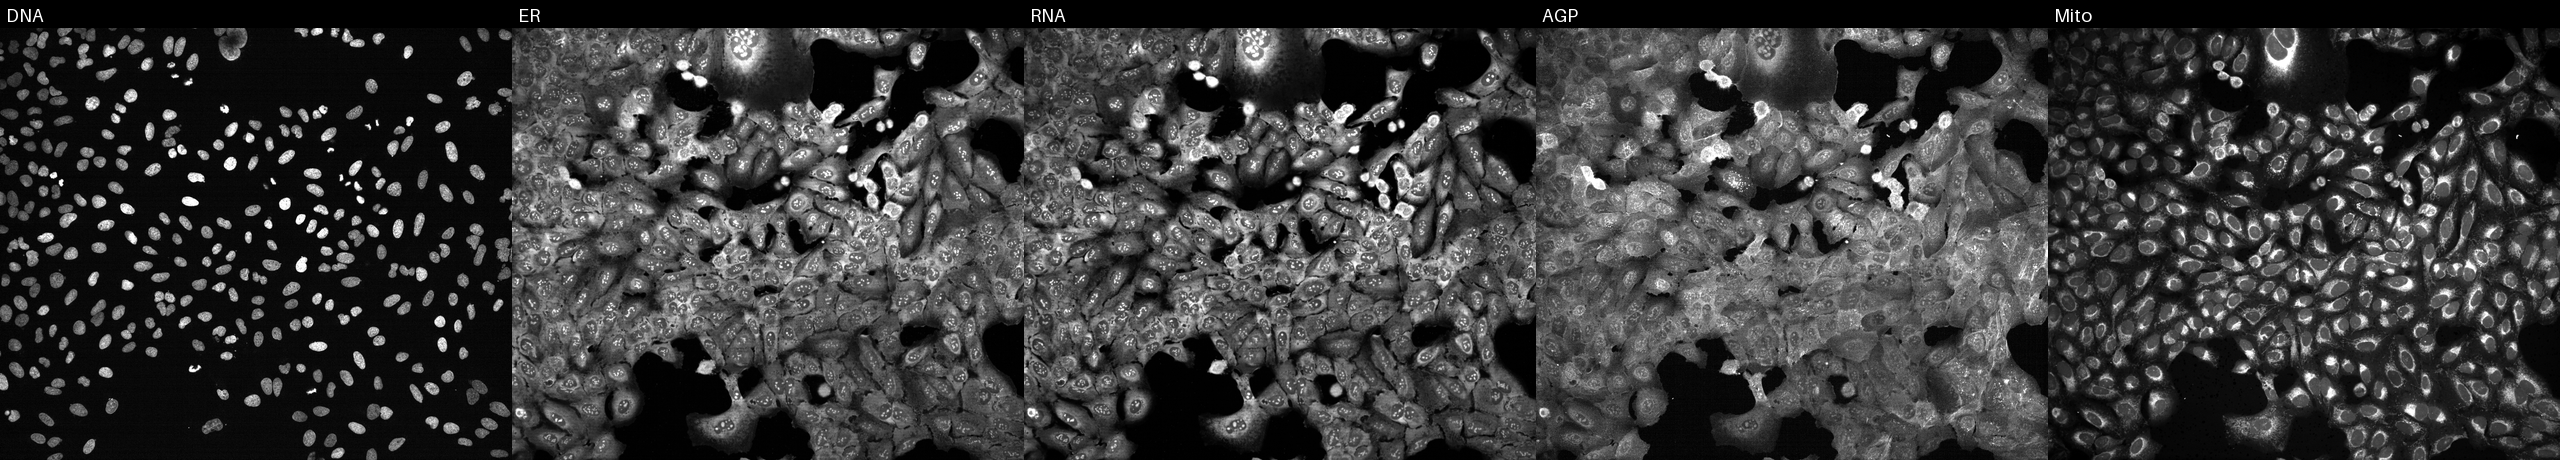
This image strip shows the five Cell Painting channels for a single field of U2OS cells CRISPR-edited to disrupt LPGAT1 (JUMP id JCP2022_803890). The five panels, left to right, show Hoechst 33342, concanavalin A, SYTO 14, phalloidin and WGA, MitoTracker.